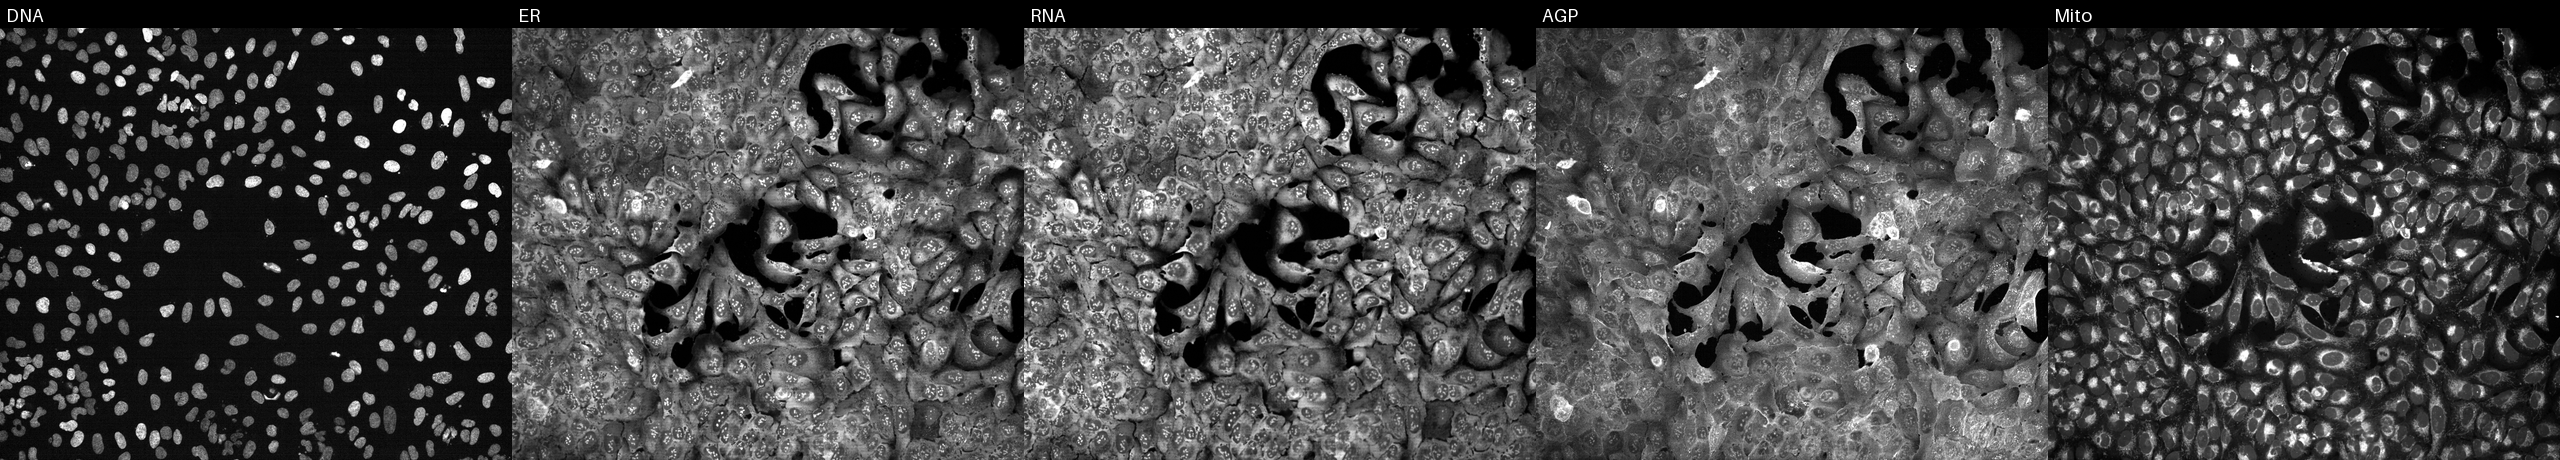
Five-channel Cell Painting image of U2OS cells with SLC3A2 knocked out by CRISPR (JUMP id JCP2022_806534). Channels (left→right): DNA (nuclei); ER (endoplasmic reticulum); RNA (nucleoli and cytoplasmic RNA); AGP (actin cytoskeleton, Golgi, and plasma membrane); Mito (mitochondria).